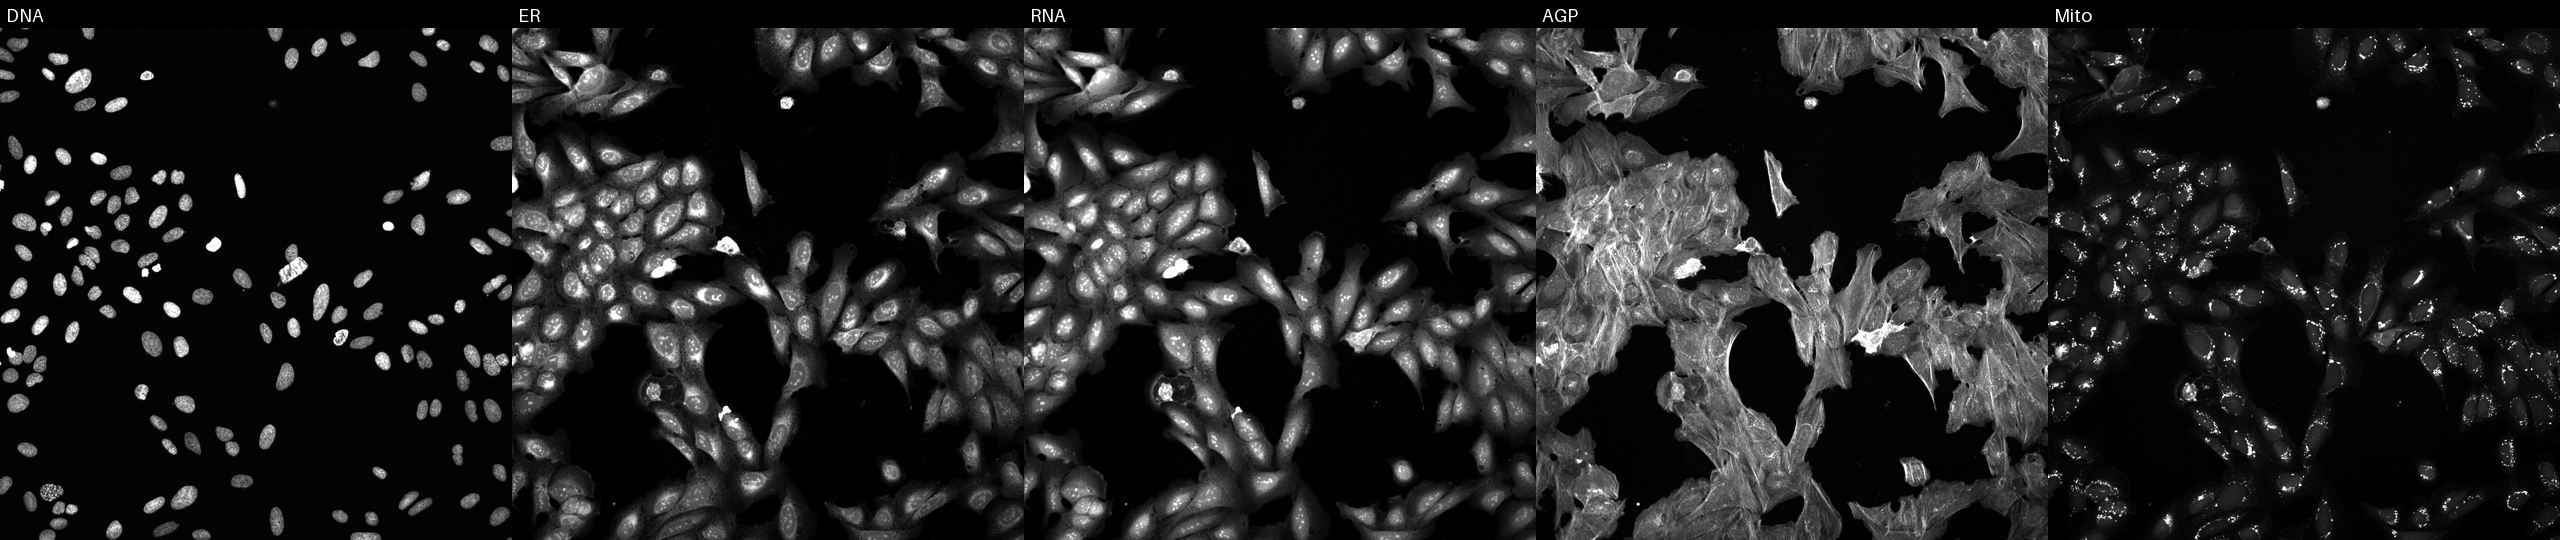
Channels (left→right): DNA, ER, RNA, AGP, and Mito. U2OS osteosarcoma cells perturbed with a small-molecule compound (InChIKey VSWDORGPIHIGNW-UHFFFAOYSA-N) [SMILES: S=C(S)N1CCCC1] (JUMP id JCP2022_096067). Cell Painting assay, JUMP-CP dataset. Source 6, plate 110000294901, well P19.